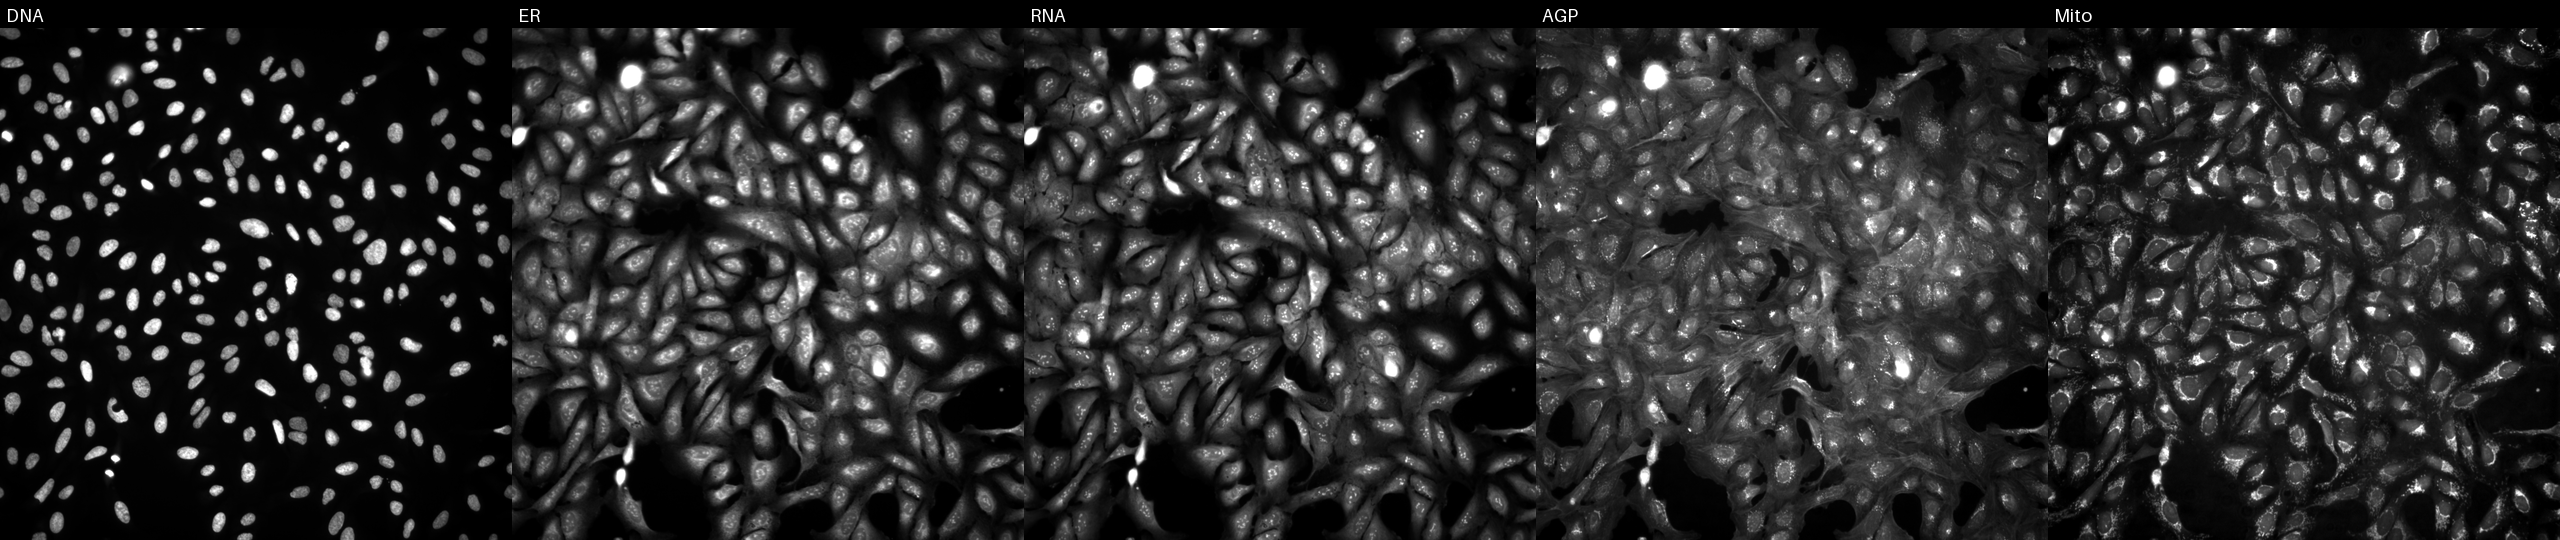
U2OS cells, Cell Painting assay, in an empty control well (no perturbation). The five panels, left to right, show Hoechst 33342, concanavalin A, SYTO 14, phalloidin and WGA, MitoTracker. Each panel is percentile-stretched 16-bit fluorescence.